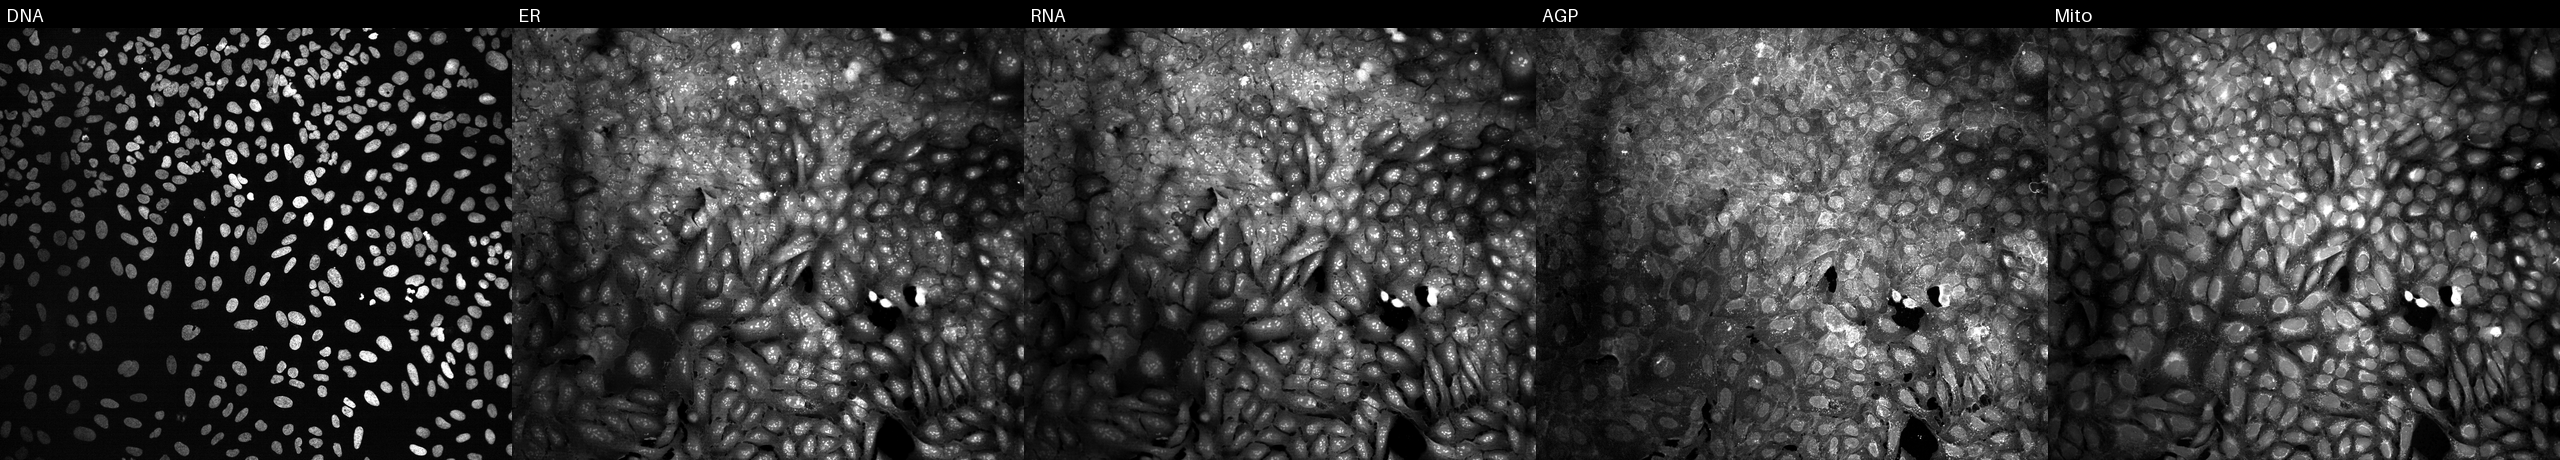
High-content fluorescence microscopy (Cell Painting). Cell line: U2OS. Perturbation: with a non-targeting CRISPR guide (negative control) (JUMP id JCP2022_800002). Panels show, left to right, DNA, ER, RNA, AGP, and Mito. Source 13, plate CP-CC9-R1-02, well A02.